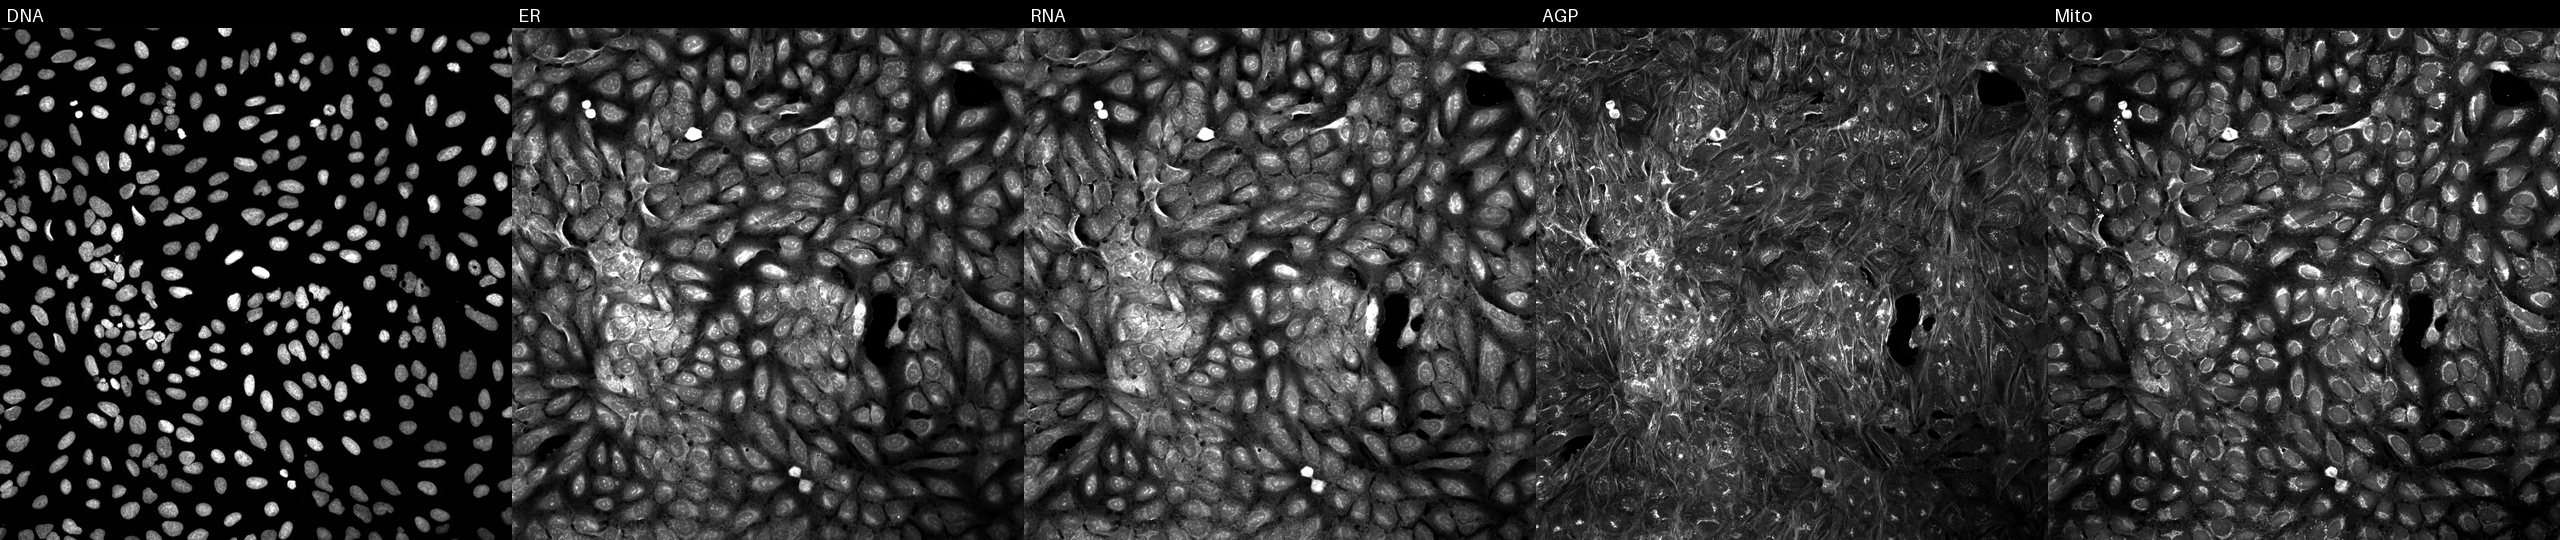
Channels (left→right): Hoechst 33342, concanavalin A, SYTO 14, phalloidin and WGA, MitoTracker. U2OS osteosarcoma cells exposed to the positive-control compound dexamethasone. Cell Painting assay, JUMP-CP dataset.